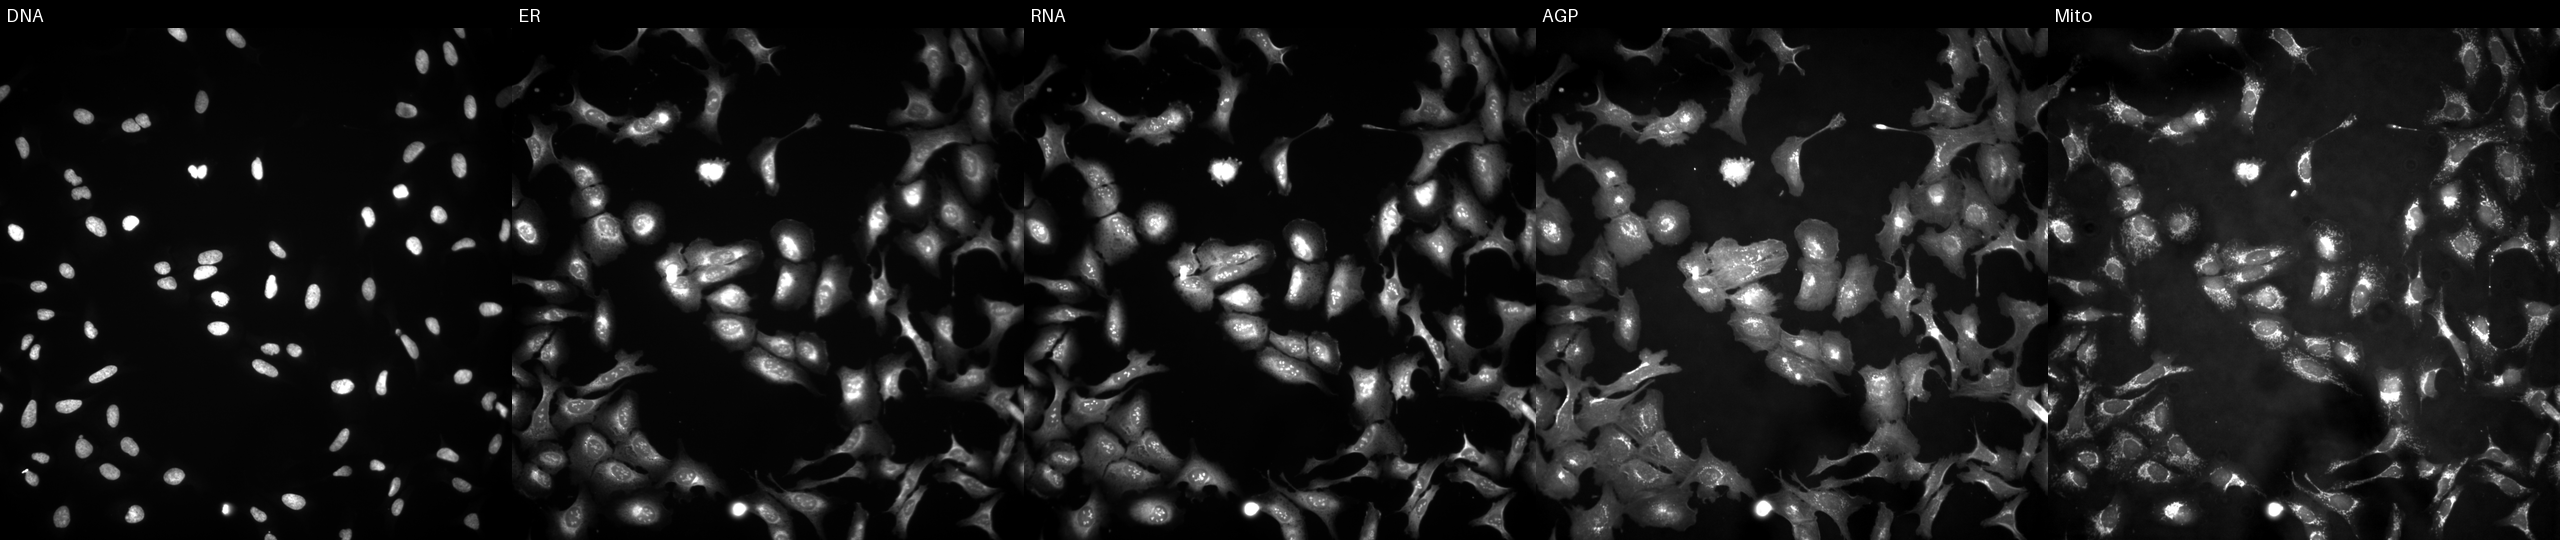
Five-channel Cell Painting image of U2OS cells with LEO1 overexpressed (ORF). From left to right: DNA (nuclei); ER (endoplasmic reticulum); RNA (nucleoli and cytoplasmic RNA); AGP (actin cytoskeleton, Golgi, and plasma membrane); Mito (mitochondria). Source 4, plate BR00121543, well H21.